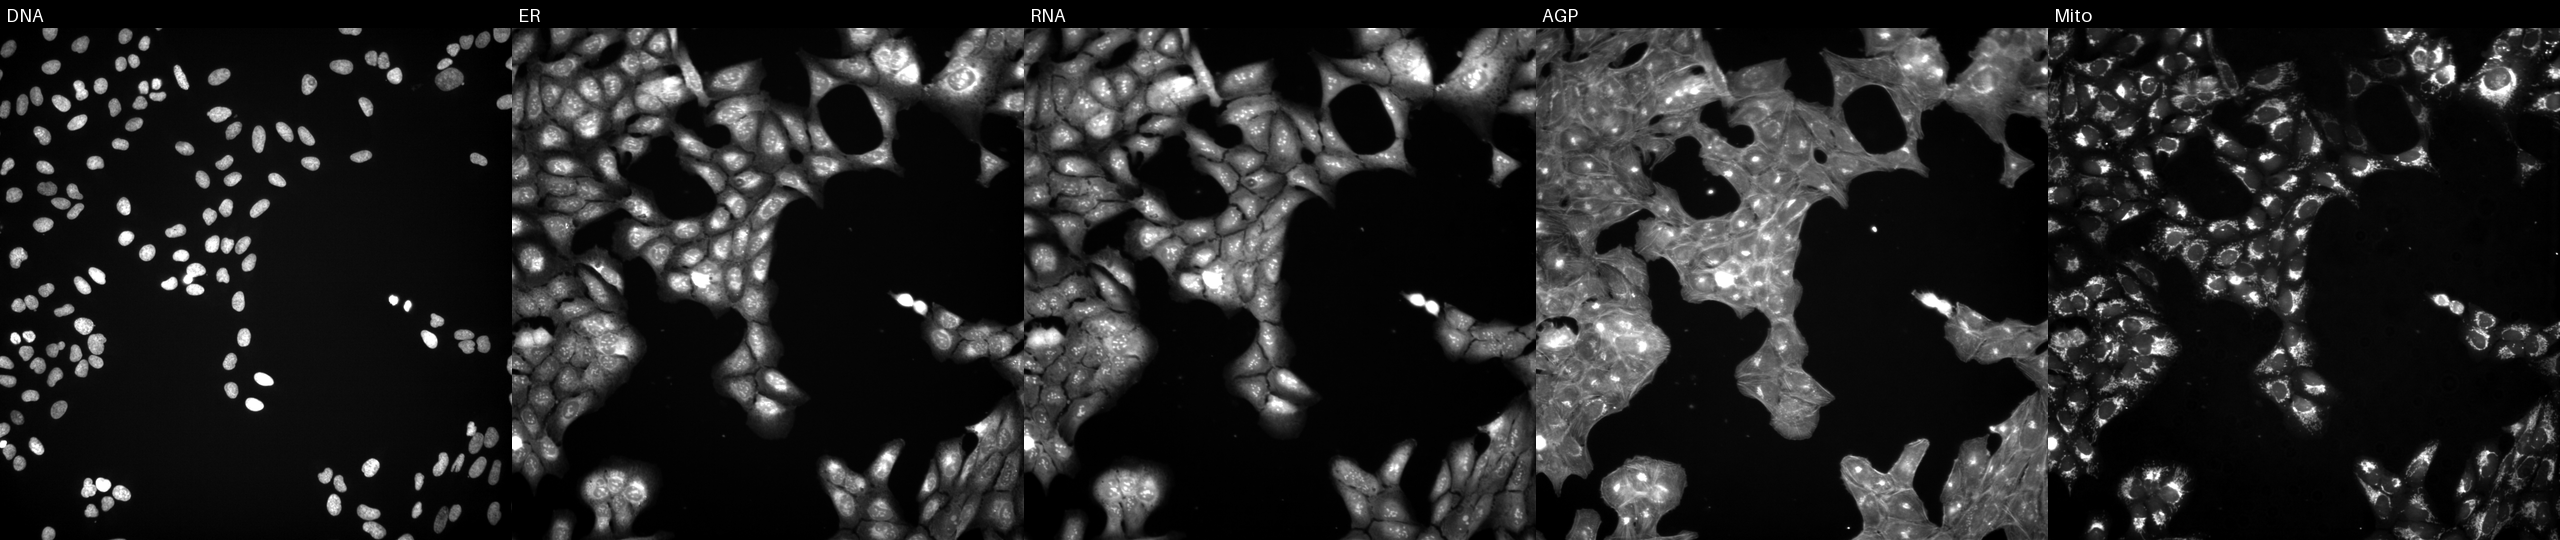
Five-channel Cell Painting image of U2OS cells exposed to DMSO alone as a negative control. Channels (left→right): DNA (nuclei); ER (endoplasmic reticulum); RNA (nucleoli and cytoplasmic RNA); AGP (actin cytoskeleton, Golgi, and plasma membrane); Mito (mitochondria).